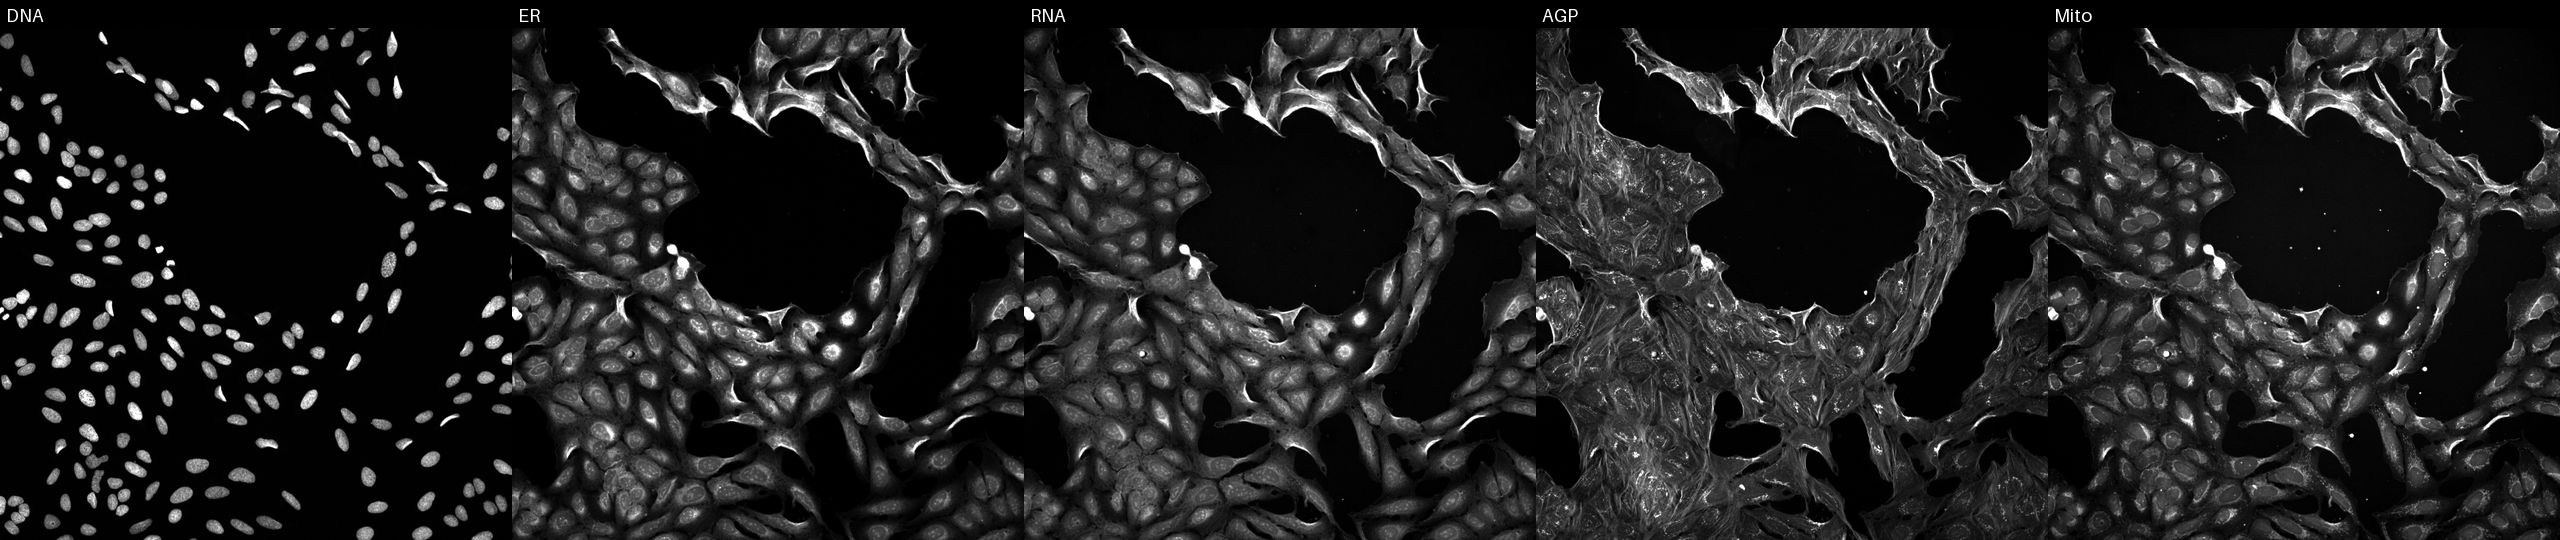
JUMP Cell Painting — TARGET2 plate. U2OS cells perturbed with a small-molecule compound (InChIKey FNHKPVJBJVTLMP-UHFFFAOYSA-N). The five panels, left to right, show DNA (nuclei); ER (endoplasmic reticulum); RNA (nucleoli and cytoplasmic RNA); AGP (actin cytoskeleton, Golgi, and plasma membrane); Mito (mitochondria).